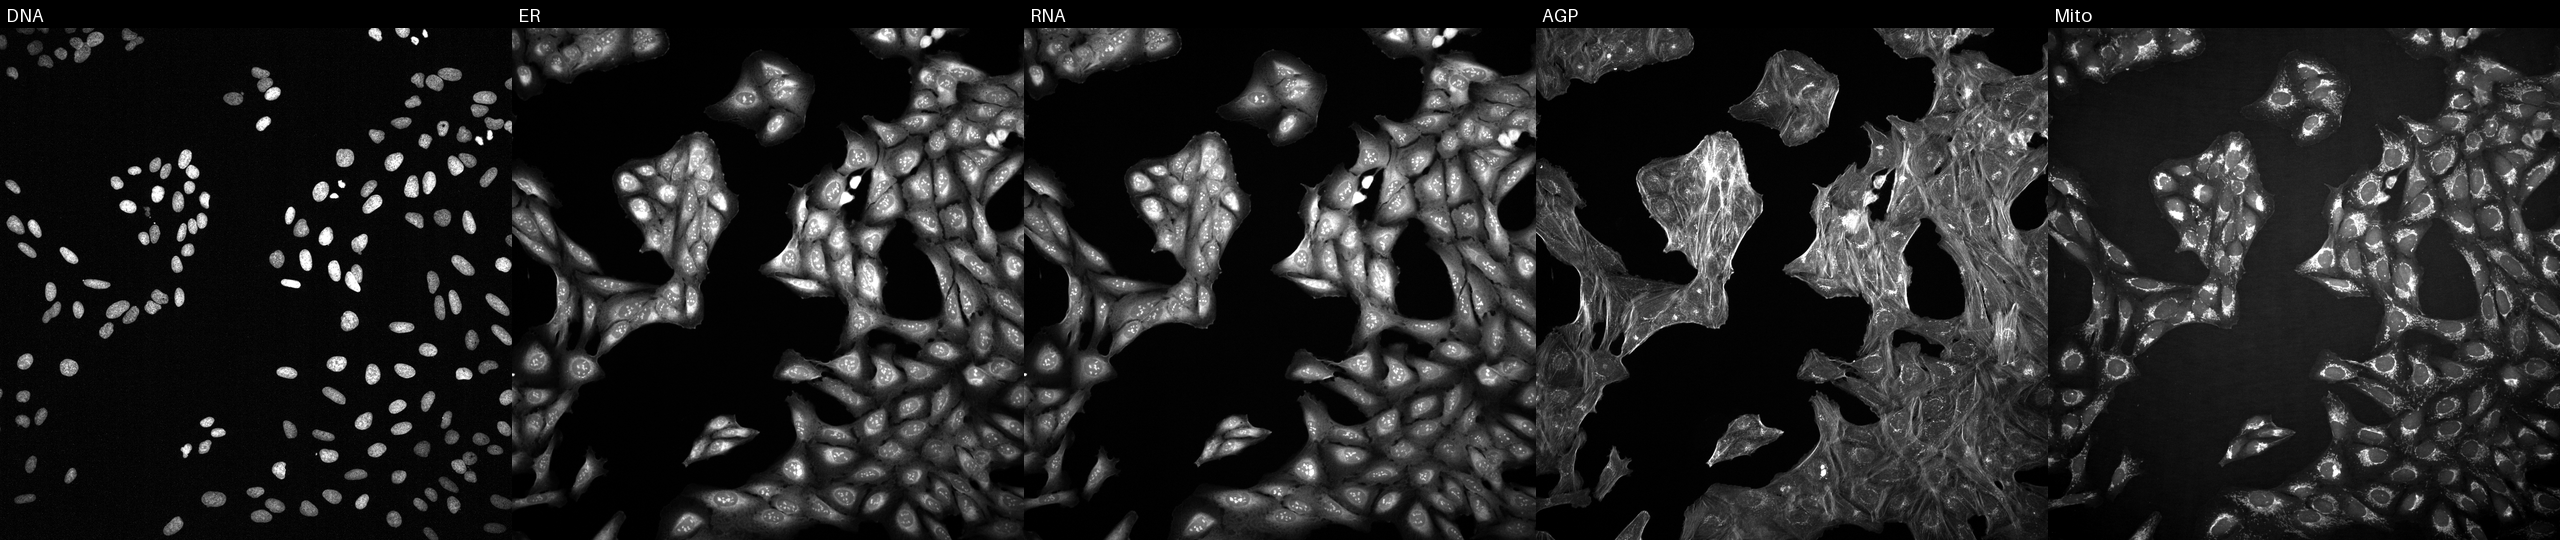
High-content fluorescence microscopy (Cell Painting). Cell line: U2OS. Perturbation: exposed to a small-molecule compound [SMILES: O=C(O)c1ccc2c(c1)C(=O)N(c1cccc(Oc3ccc([N+](=O)[O-])cc3)c1)C2=O]. From left to right: DNA, ER, RNA, AGP, and Mito.